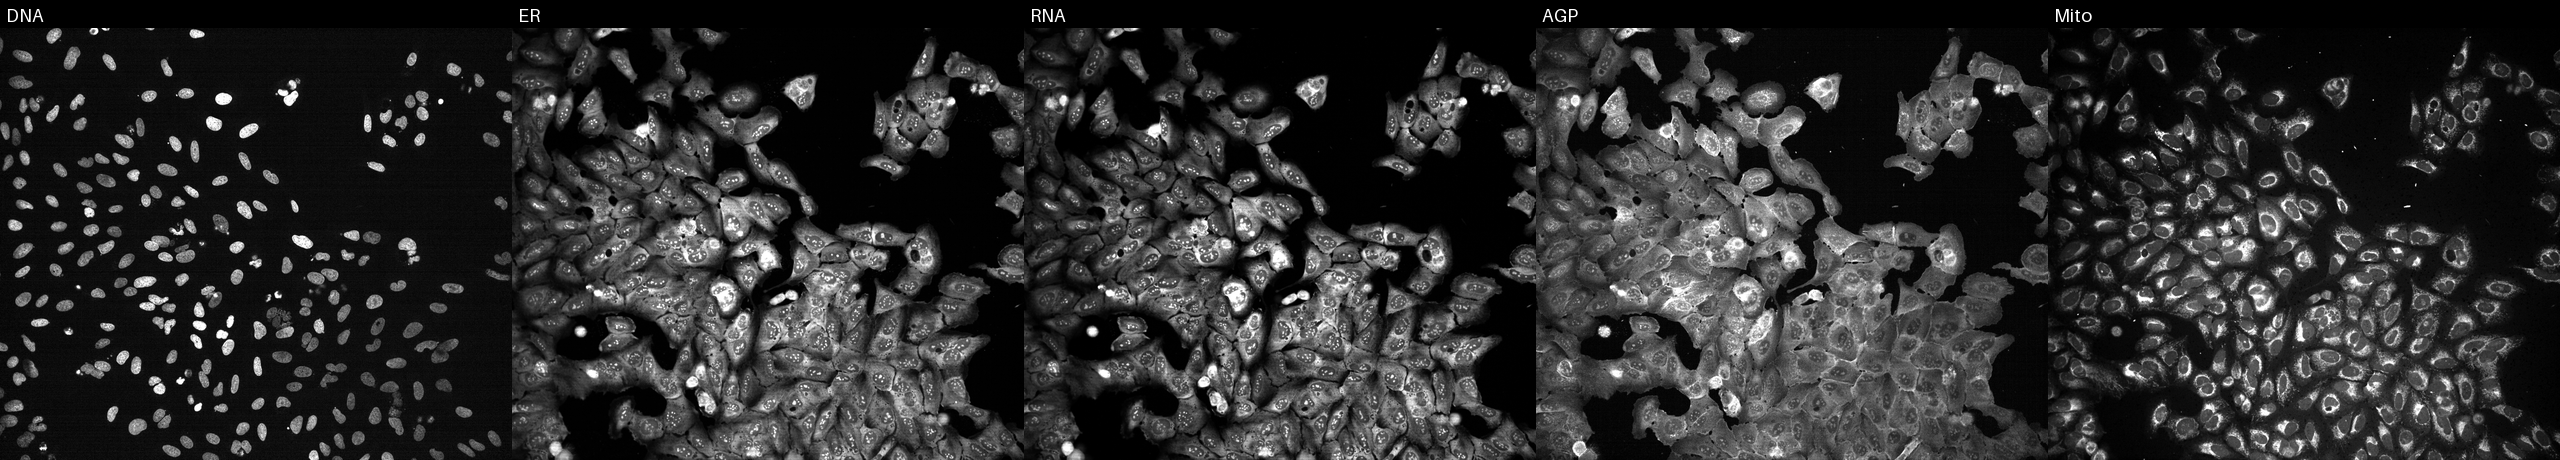
High-content fluorescence microscopy (Cell Painting). Cell line: U2OS. Perturbation: with MEPCE knocked out by CRISPR. The five panels, left to right, show Hoechst 33342, concanavalin A, SYTO 14, phalloidin and WGA, MitoTracker. Source 13, plate CP-CC9-R3-01, well C19.